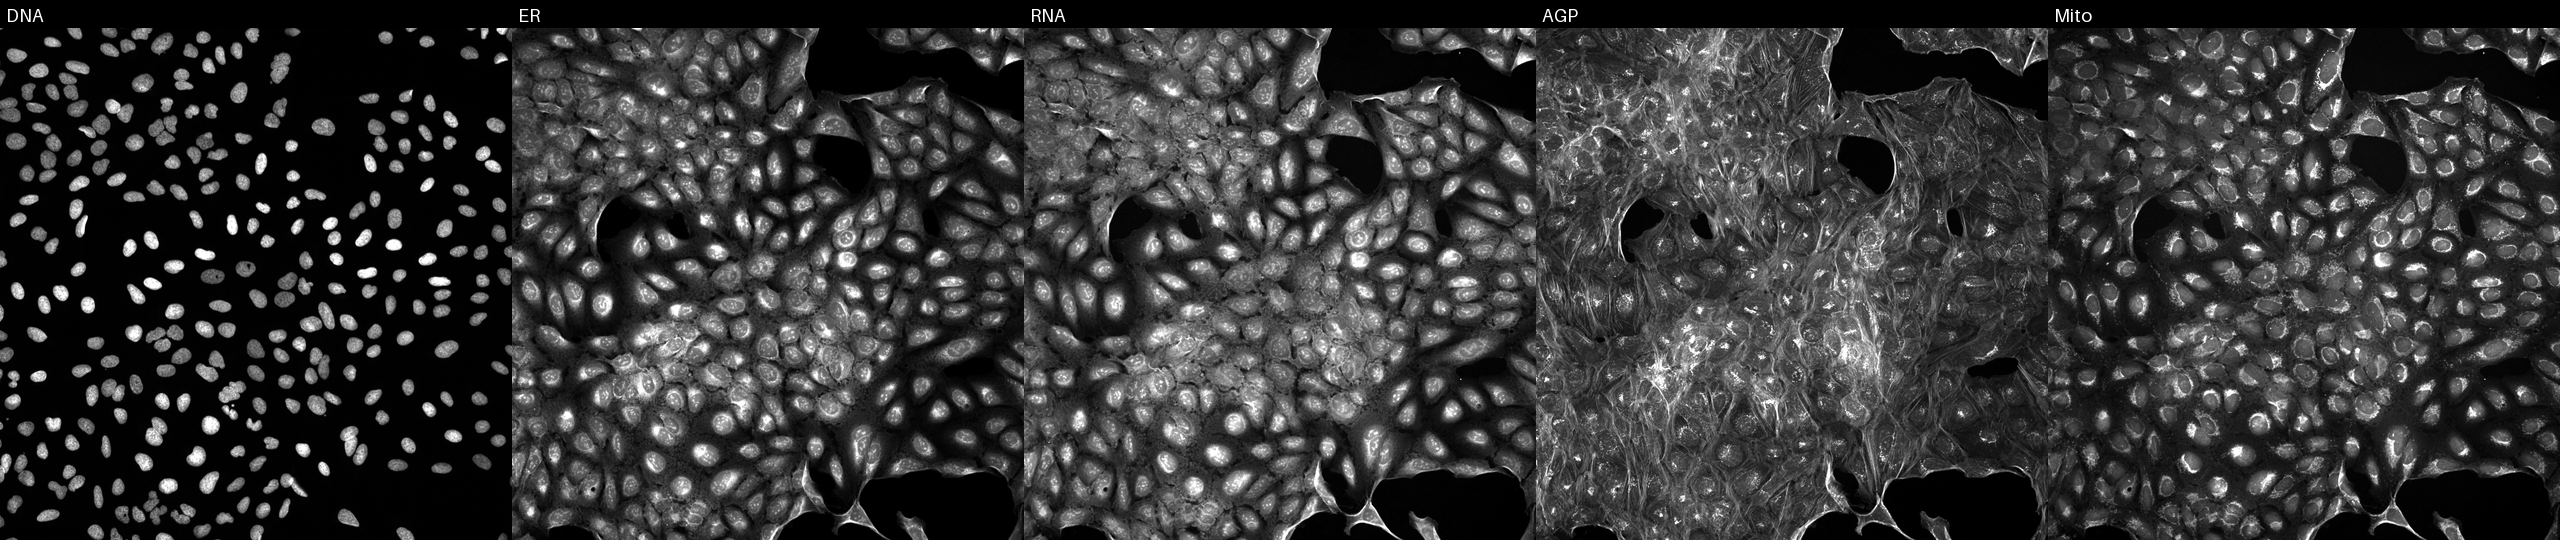
Five-channel Cell Painting image of U2OS cells exposed to a small-molecule compound [SMILES: Cn1cnc([N+](=O)[O-])c1Sc1ncnc2[nH]cnc12] (JUMP id JCP2022_050338). Channels (left→right): DNA, ER, RNA, AGP, and Mito. Source 5, plate ACPJUM032, well I08.